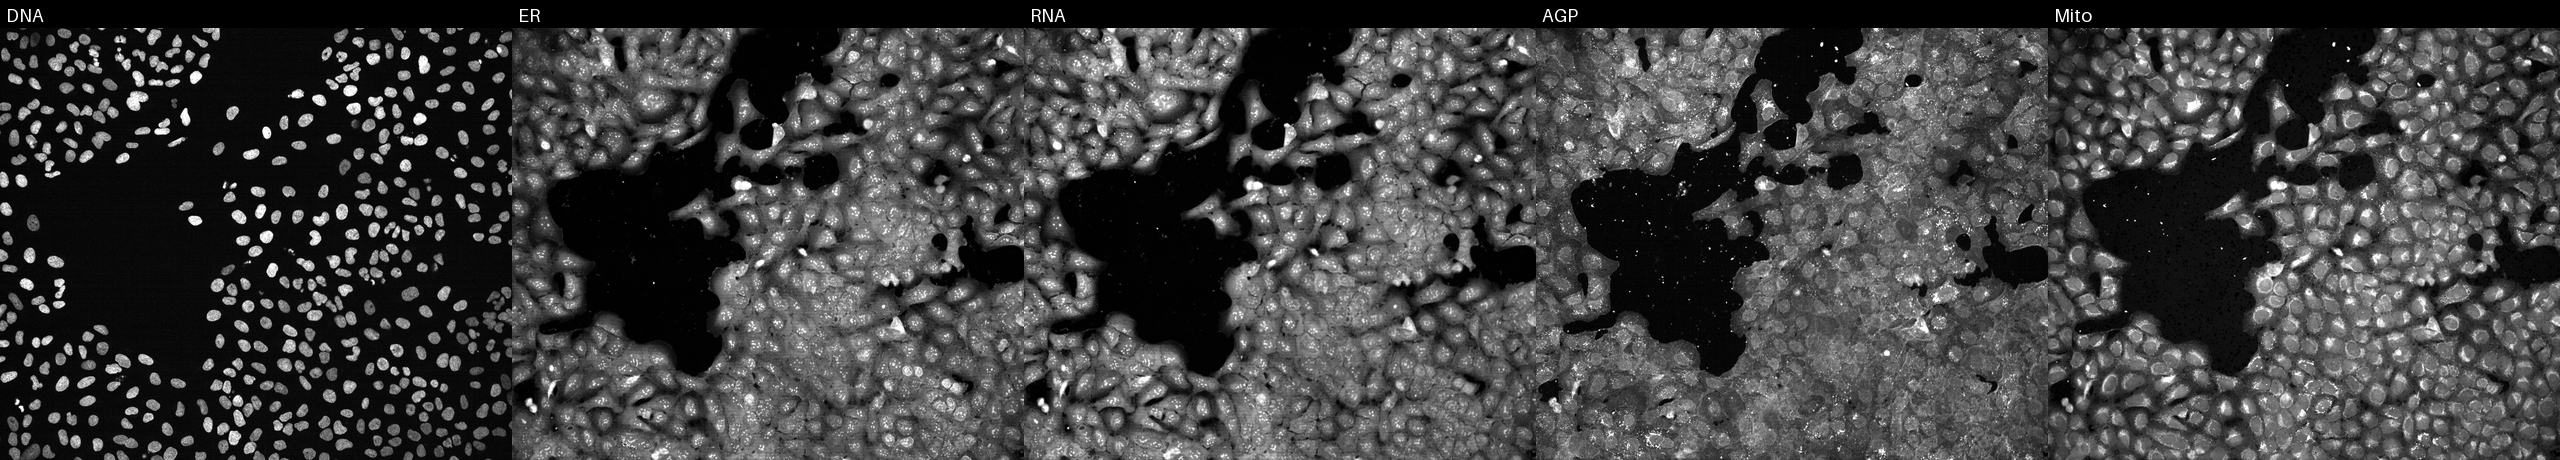
Five-channel Cell Painting image of U2OS cells exposed to the positive-control compound NVS-PAK1-1 (JUMP id JCP2022_064022). The five panels, left to right, show Hoechst 33342, concanavalin A, SYTO 14, phalloidin and WGA, MitoTracker. Source 13, plate CP-CC9-R1-01, well F01.